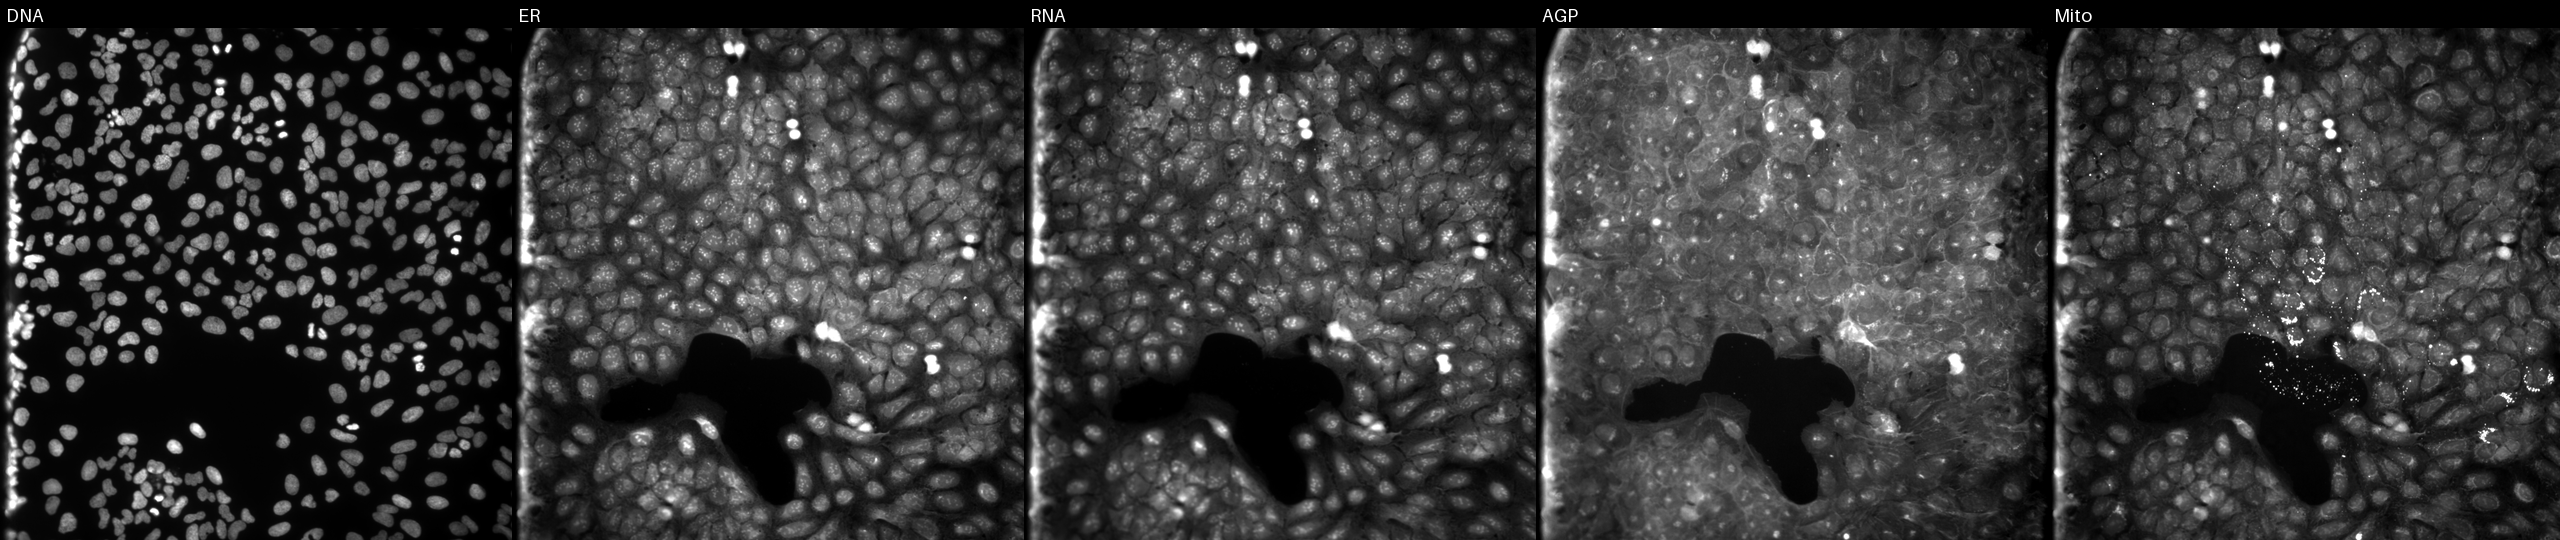
This image strip shows the five Cell Painting channels for a single field of U2OS cells treated with a small-molecule compound (JUMP id JCP2022_022722). The five panels, left to right, show DNA, ER, RNA, AGP, and Mito. Source 9, plate GR00003382, well Q08.